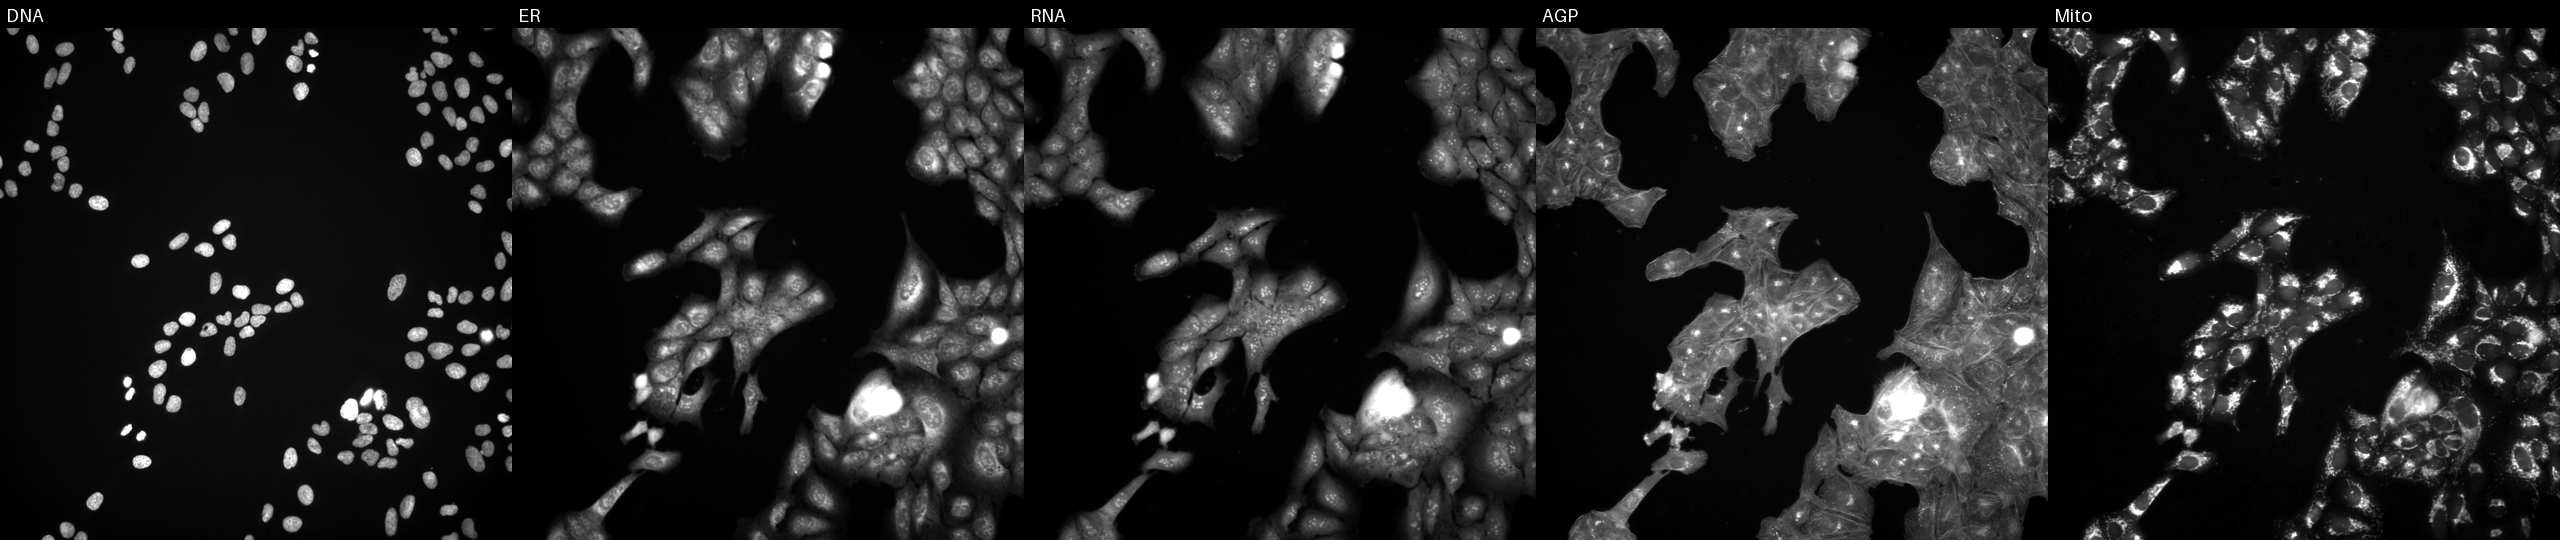
Five-channel Cell Painting image of U2OS cells treated with a small-molecule compound (InChIKey QWJOPXDAQCDRRM-UHFFFAOYSA-N) (JUMP id JCP2022_076300). Panels show, left to right, Hoechst 33342, concanavalin A, SYTO 14, phalloidin and WGA, MitoTracker. Source 3, plate JCPQC051, well M16.